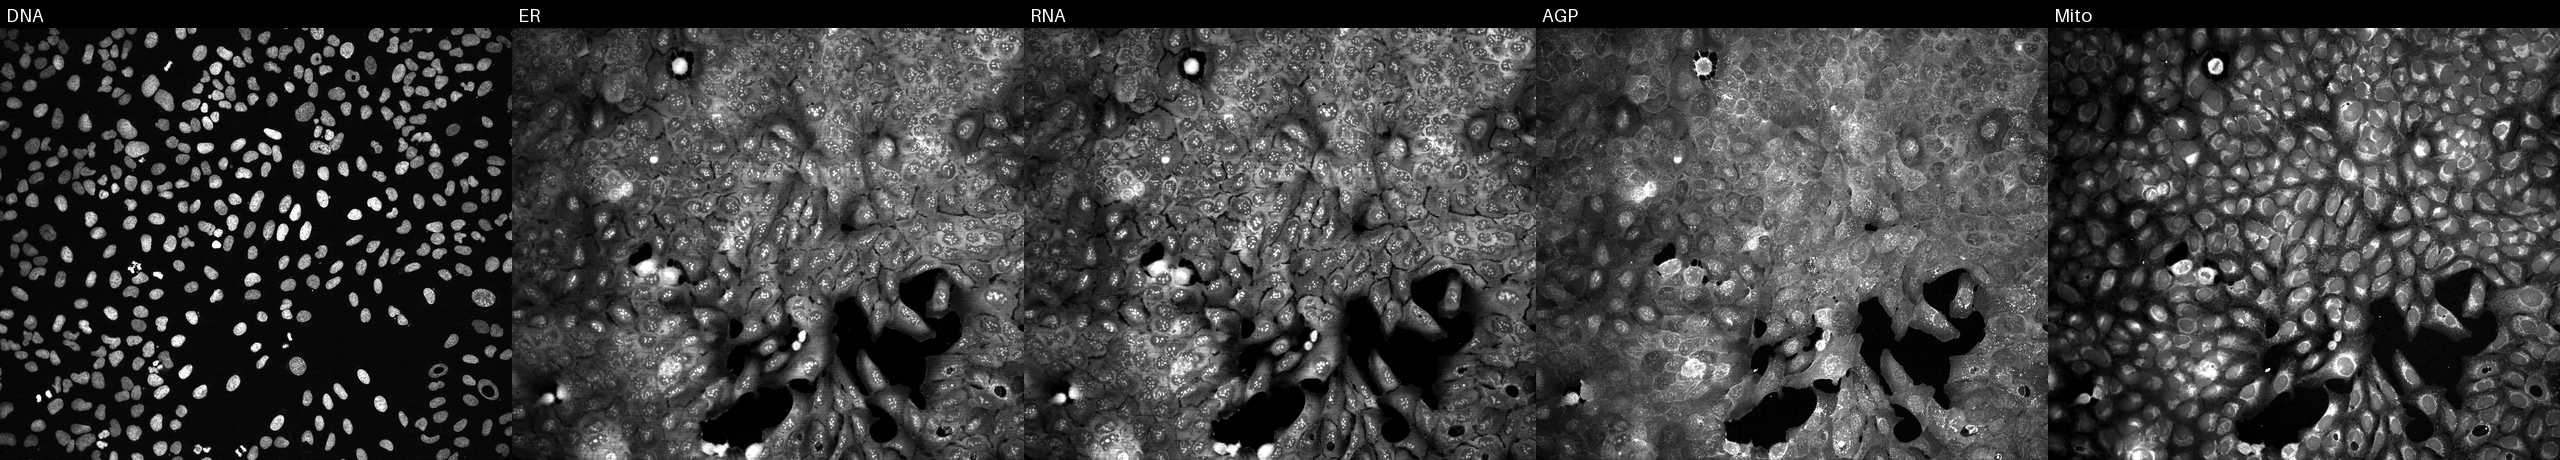
High-content fluorescence microscopy (Cell Painting). Cell line: U2OS. Perturbation: with FOXS1 knocked out by CRISPR. Channels (left→right): Hoechst 33342, concanavalin A, SYTO 14, phalloidin and WGA, MitoTracker.